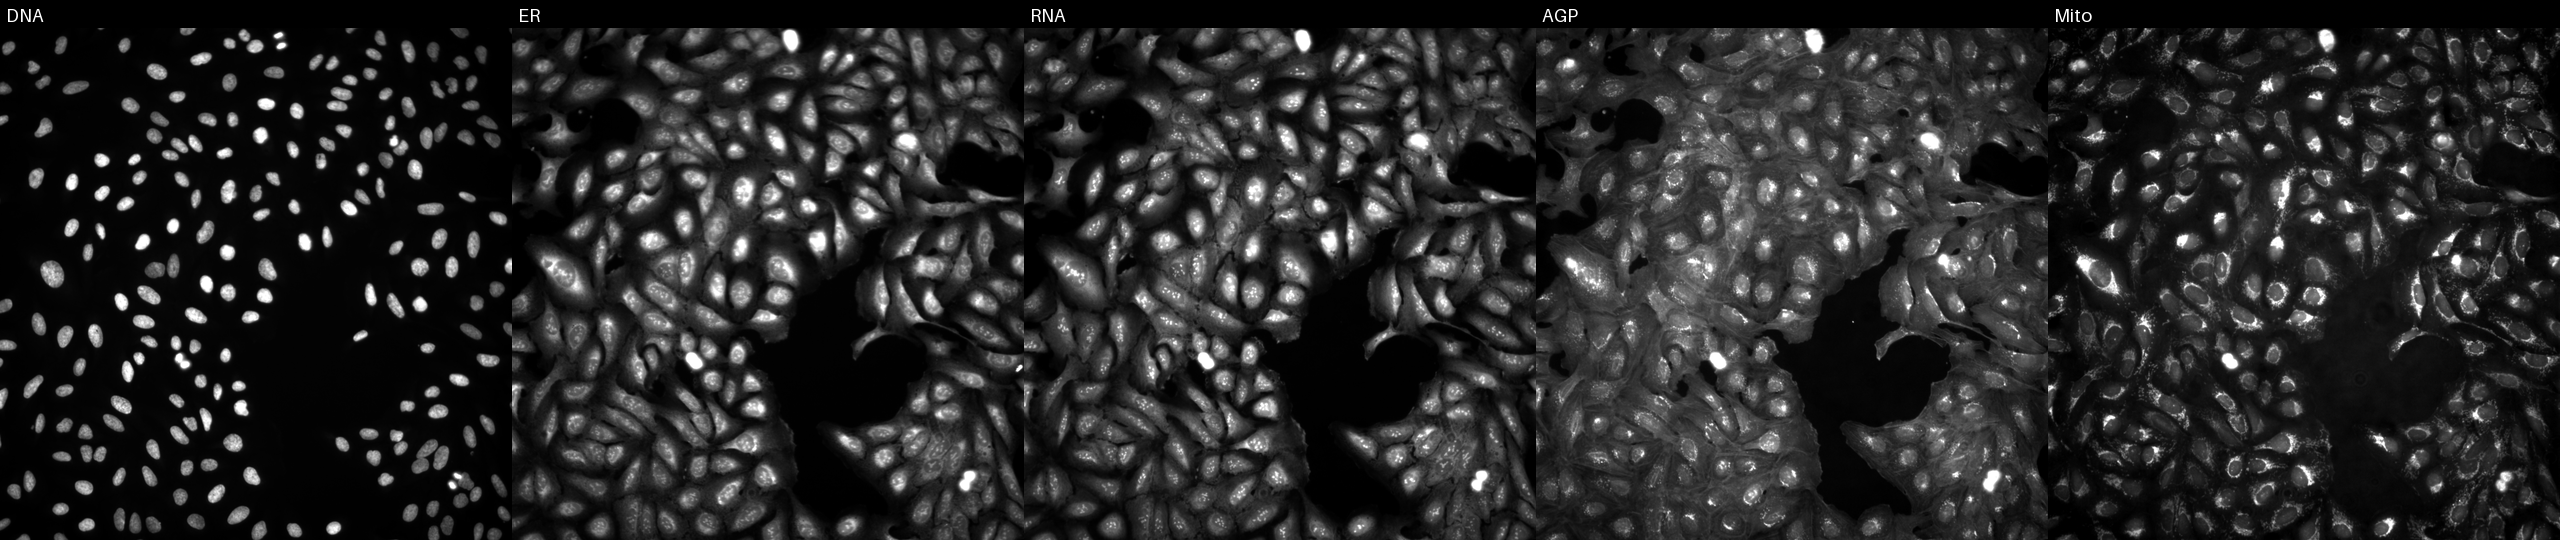
This image strip shows the five Cell Painting channels for a single field of U2OS cells in an empty control well (no perturbation). The five panels, left to right, show Hoechst 33342, concanavalin A, SYTO 14, phalloidin and WGA, MitoTracker.